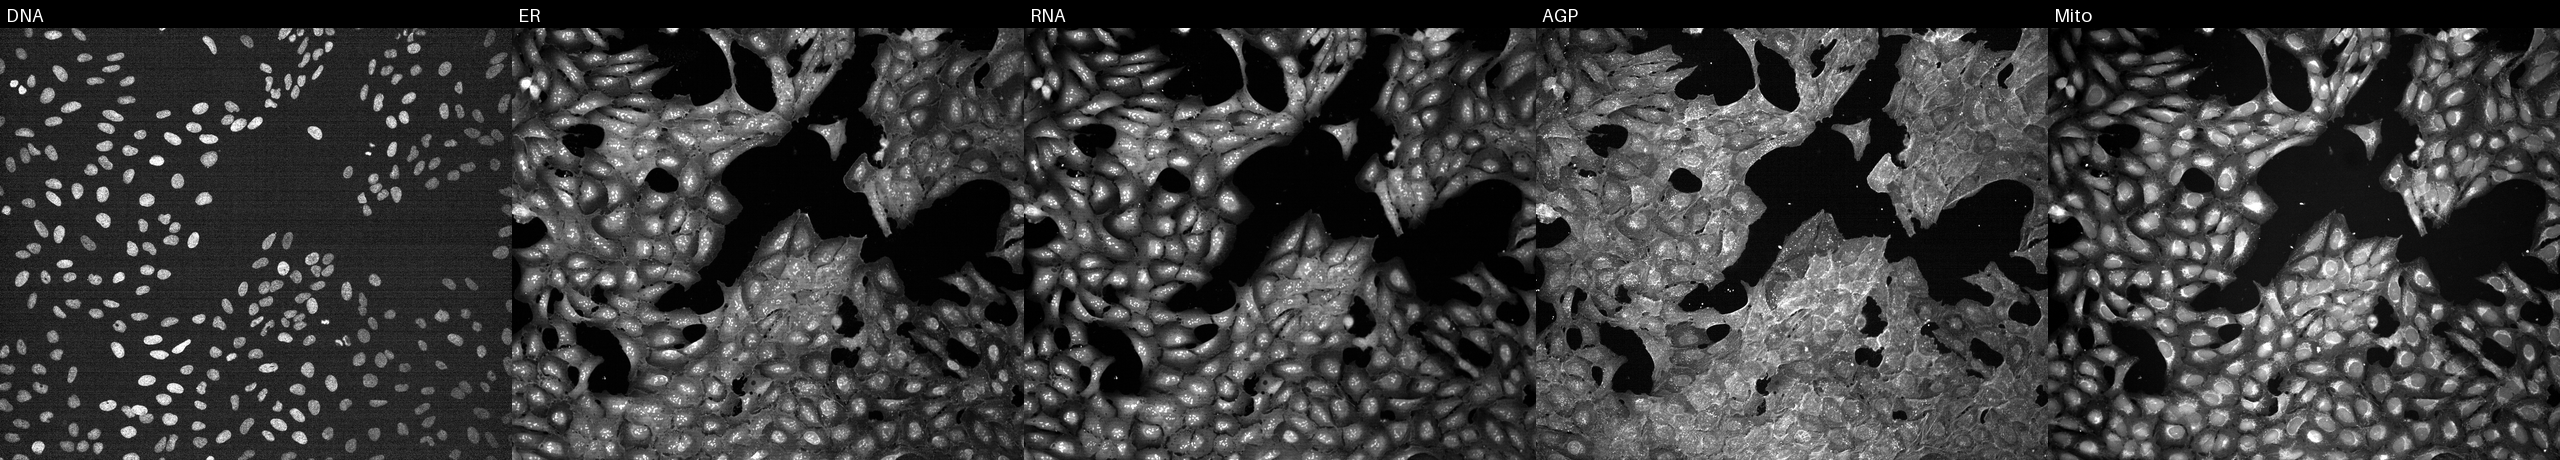
U2OS cells, Cell Painting assay, exposed to a small-molecule compound (InChIKey HCRKCZRJWPKOAR-UHFFFAOYSA-N) [SMILES: CCNC1CN(CCCOC)S(=O)(=O)c2sc(S(N)(=O)=O)cc21] (JUMP id JCP2022_029365). Panels show, left to right, Hoechst 33342, concanavalin A, SYTO 14, phalloidin and WGA, MitoTracker. Each panel is percentile-stretched 16-bit fluorescence. Source 7, plate CP1-SC1-25, well B19.